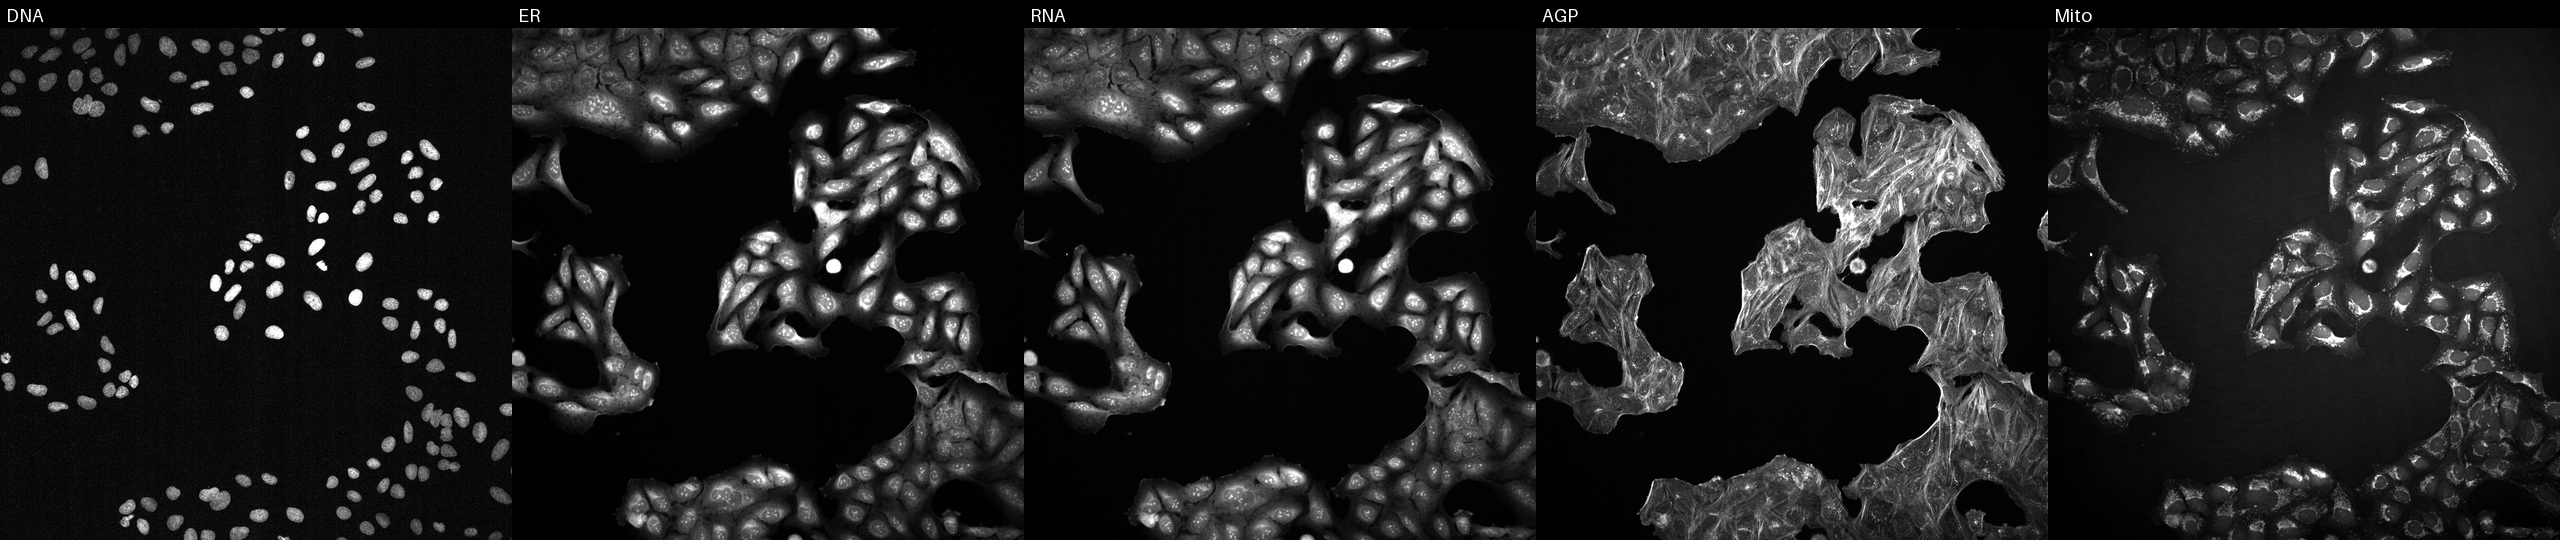
U2OS cells, Cell Painting assay, exposed to DMSO alone as a negative control (JUMP id JCP2022_033924). From left to right: Hoechst 33342, concanavalin A, SYTO 14, phalloidin and WGA, MitoTracker. Each panel is percentile-stretched 16-bit fluorescence.